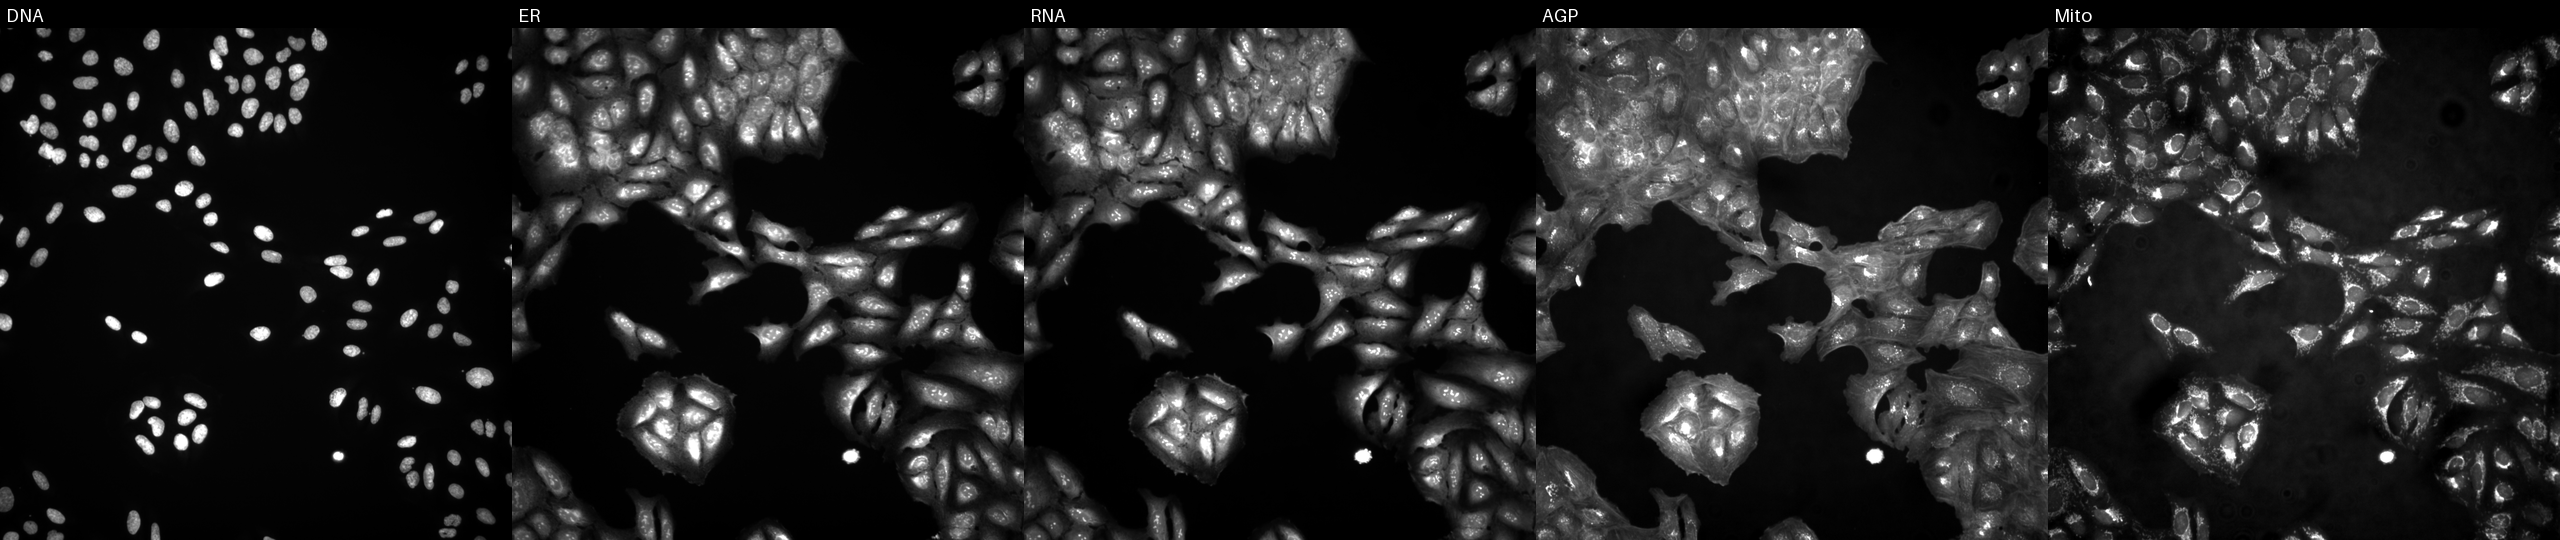
Panels show, left to right, DNA (nuclei); ER (endoplasmic reticulum); RNA (nucleoli and cytoplasmic RNA); AGP (actin cytoskeleton, Golgi, and plasma membrane); Mito (mitochondria). U2OS osteosarcoma cells in an empty control well (no perturbation) (JUMP id JCP2022_999999). Cell Painting assay, JUMP-CP dataset. Source 4, plate BR00123946, well F05.